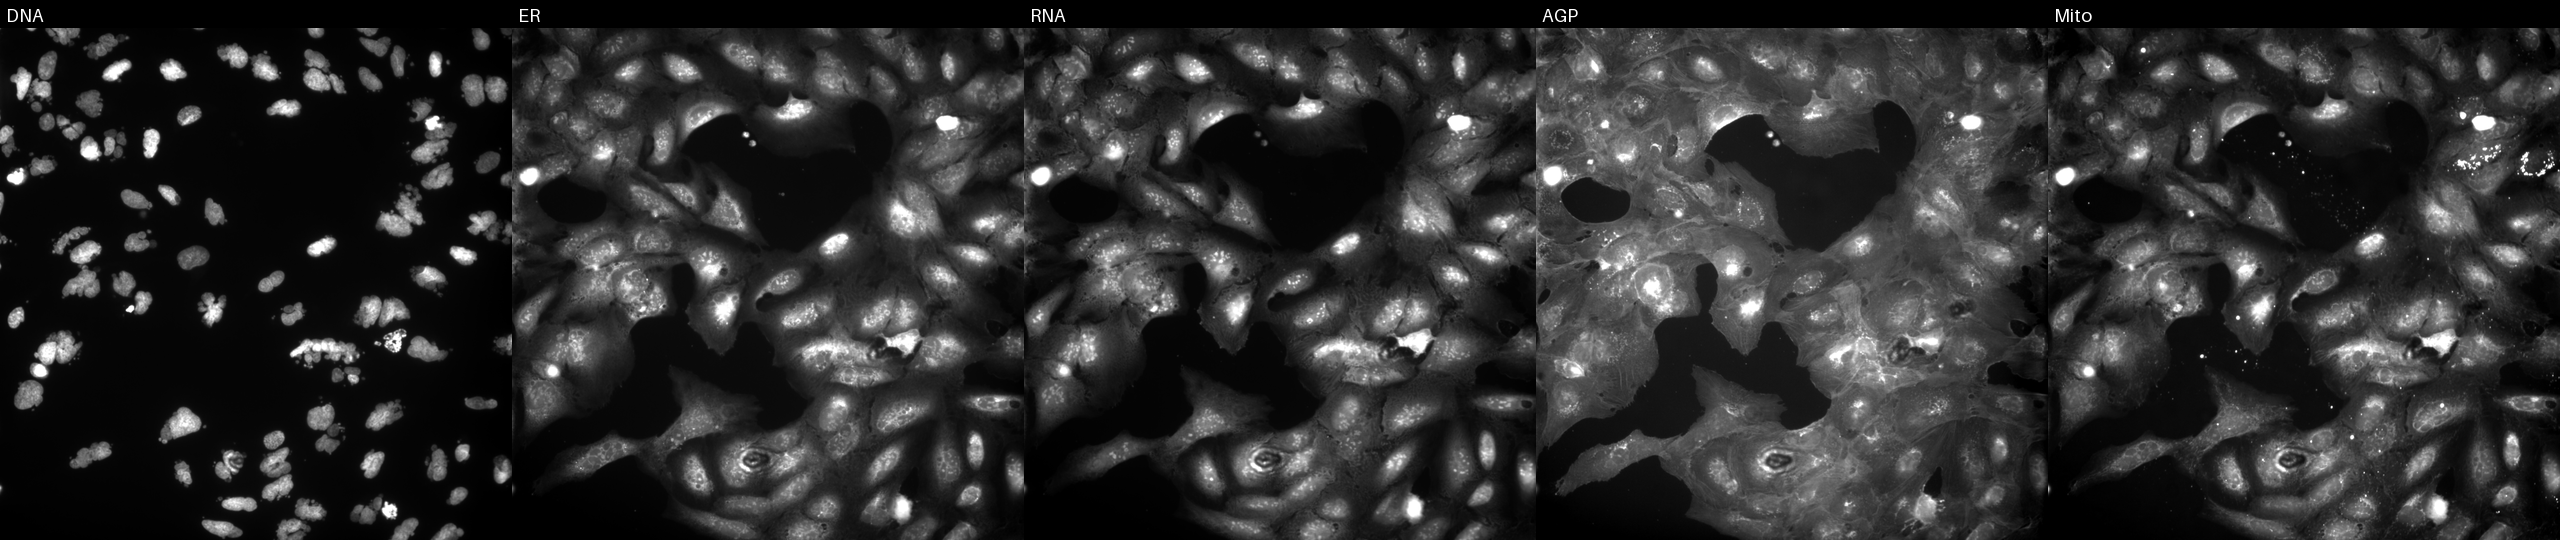
Five-channel Cell Painting image of U2OS cells exposed to the positive-control compound AMG900. The five panels, left to right, show Hoechst 33342, concanavalin A, SYTO 14, phalloidin and WGA, MitoTracker. Source 9, plate GR00003382, well J25.